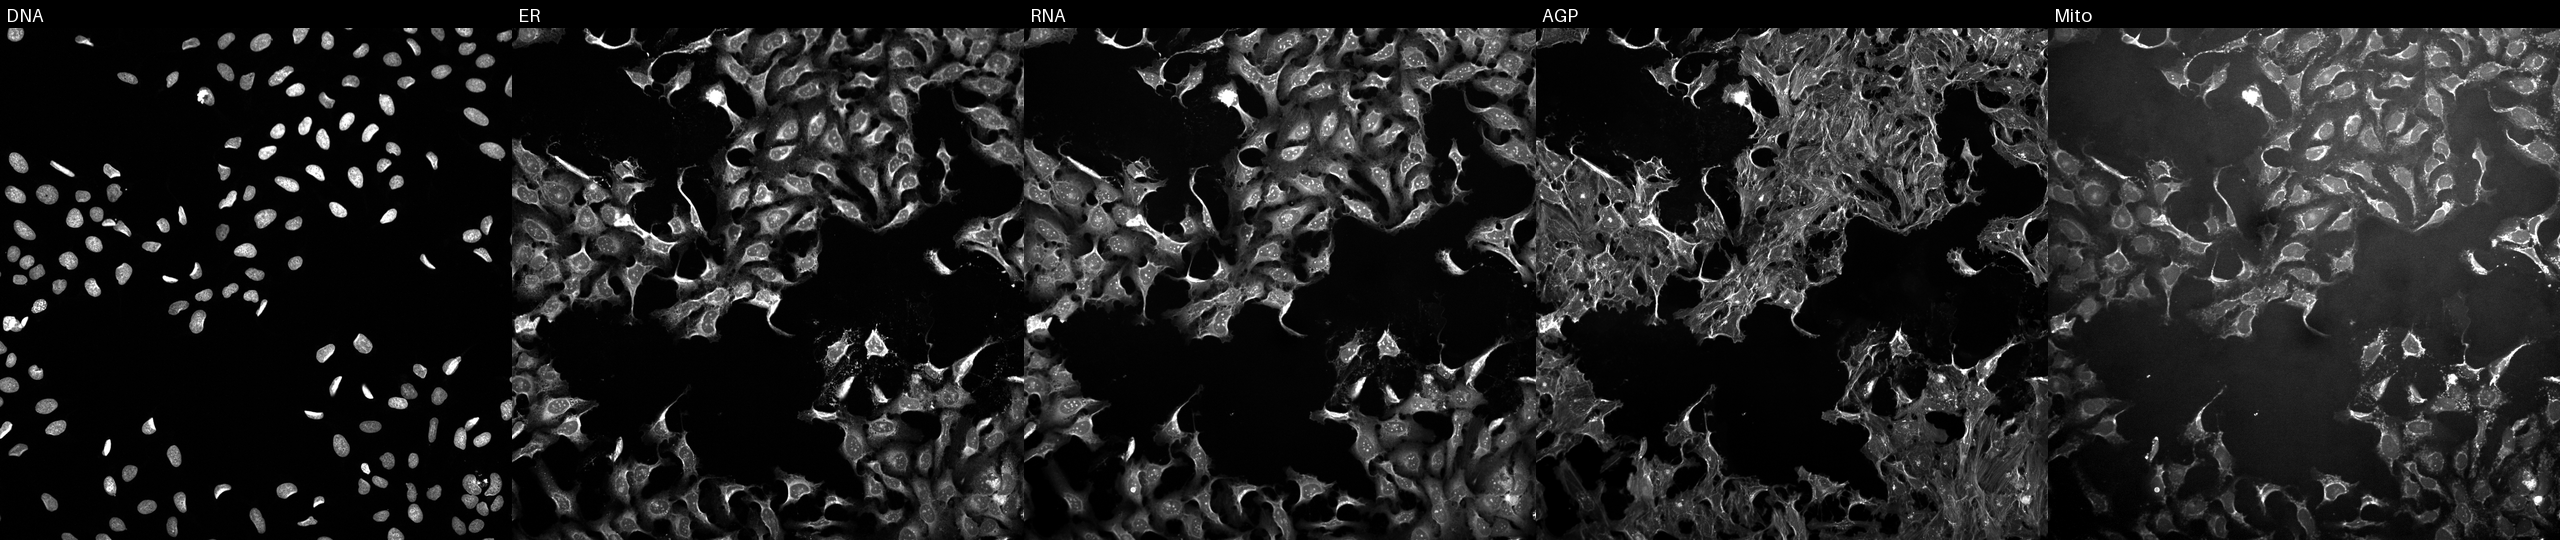
High-content fluorescence microscopy (Cell Painting). Cell line: U2OS. Perturbation: treated with FK-866 (positive-control compound) (JUMP id JCP2022_046054). Channels (left→right): Hoechst 33342, concanavalin A, SYTO 14, phalloidin and WGA, MitoTracker. Source 10, plate Dest210531-152324, well L01.